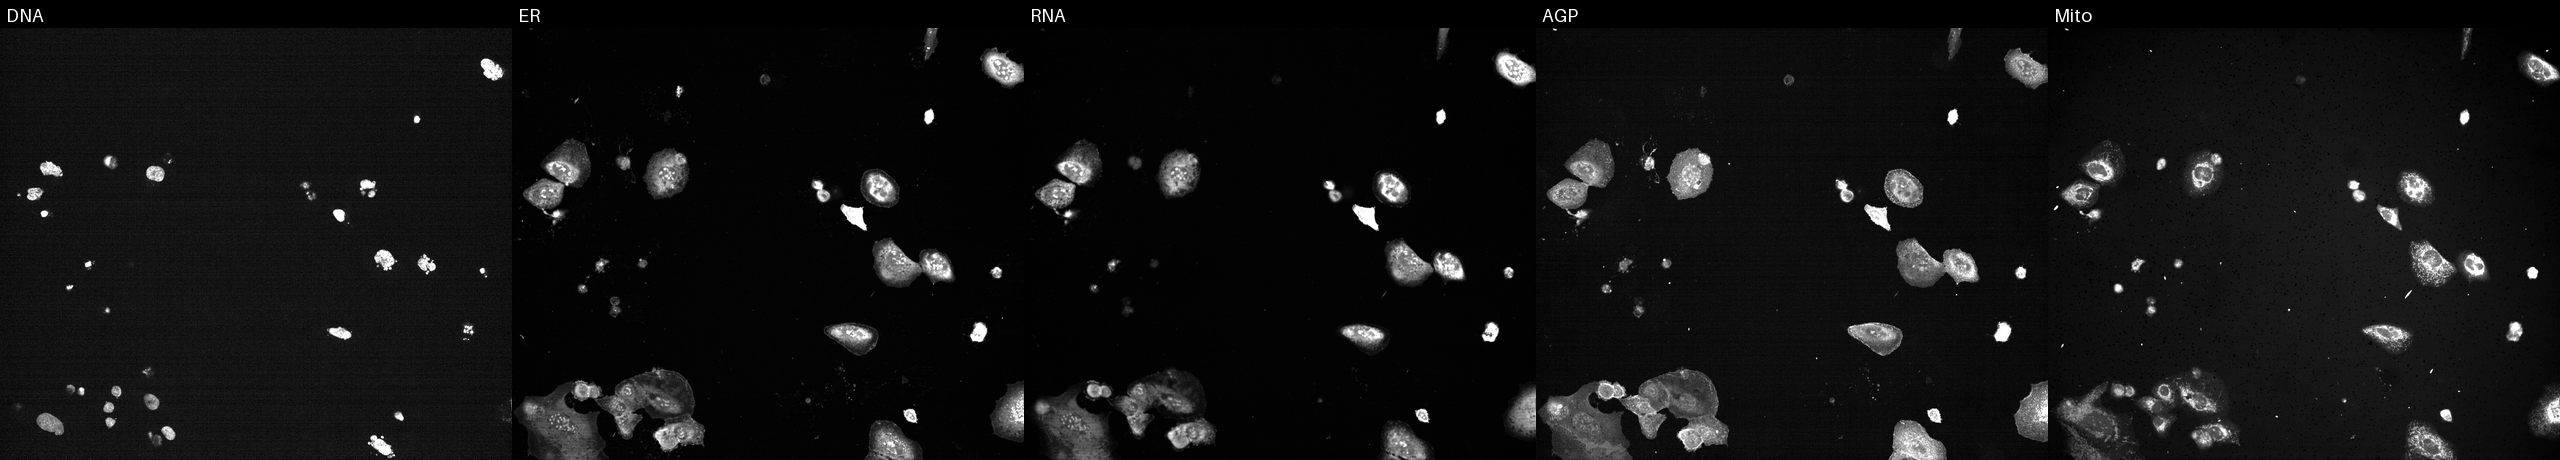
This image strip shows the five Cell Painting channels for a single field of U2OS cells with PLK1 knocked out by CRISPR (positive control). From left to right: DNA (nuclei); ER (endoplasmic reticulum); RNA (nucleoli and cytoplasmic RNA); AGP (actin cytoskeleton, Golgi, and plasma membrane); Mito (mitochondria). Source 13, plate CP-CC9-R4-04, well P02.